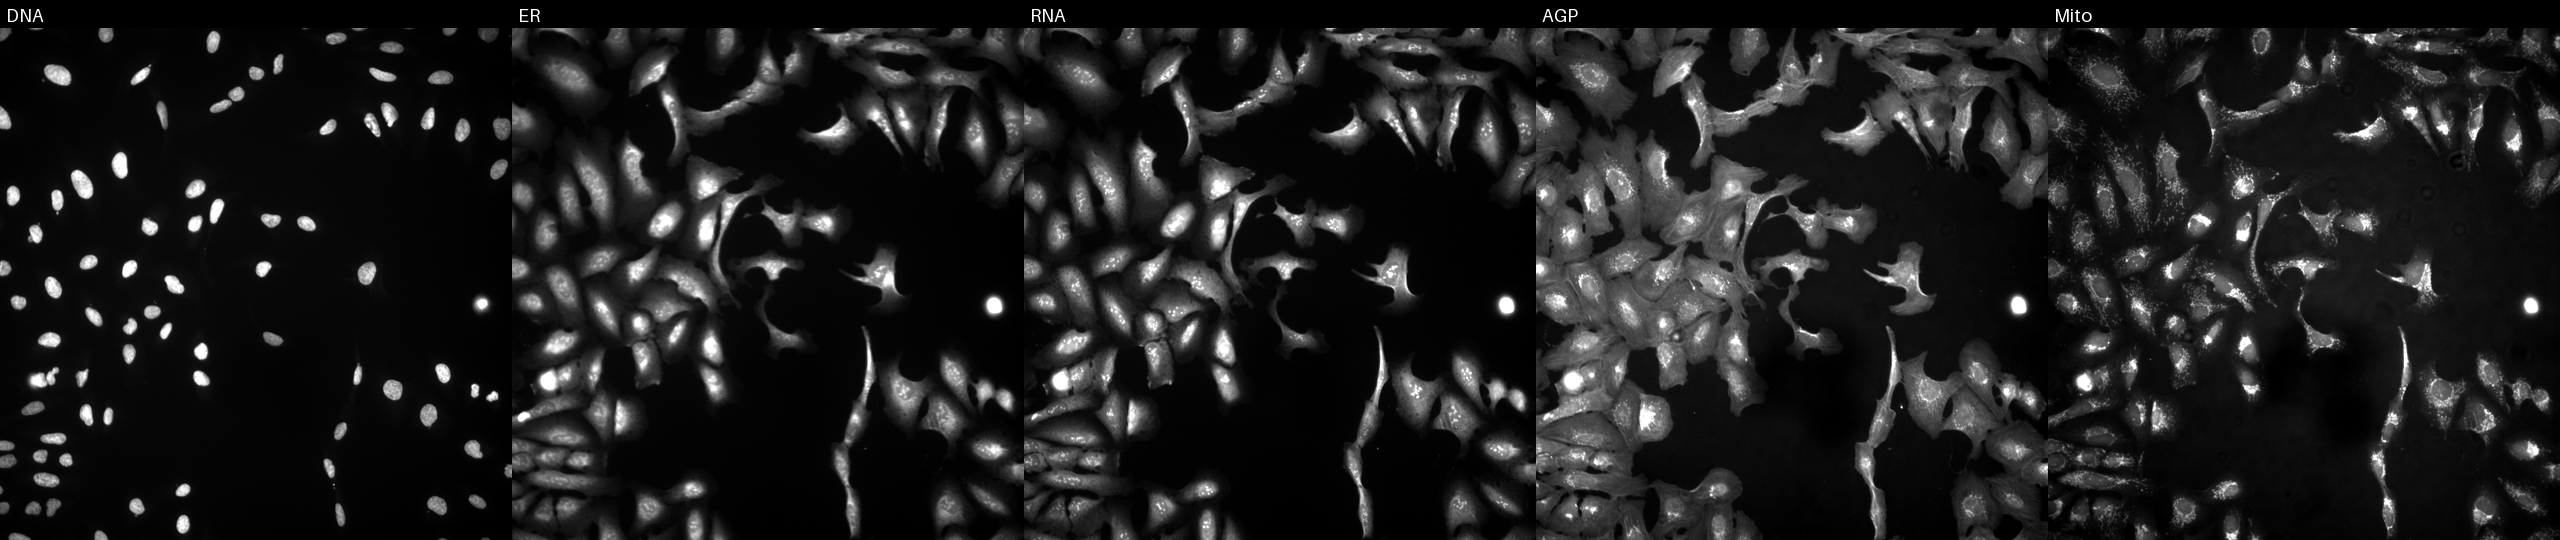
This image strip shows the five Cell Painting channels for a single field of U2OS cells overexpressing COG8 via ORF transduction (JUMP id JCP2022_911947). The five panels, left to right, show Hoechst 33342, concanavalin A, SYTO 14, phalloidin and WGA, MitoTracker. Source 4, plate BR00124790, well C03.